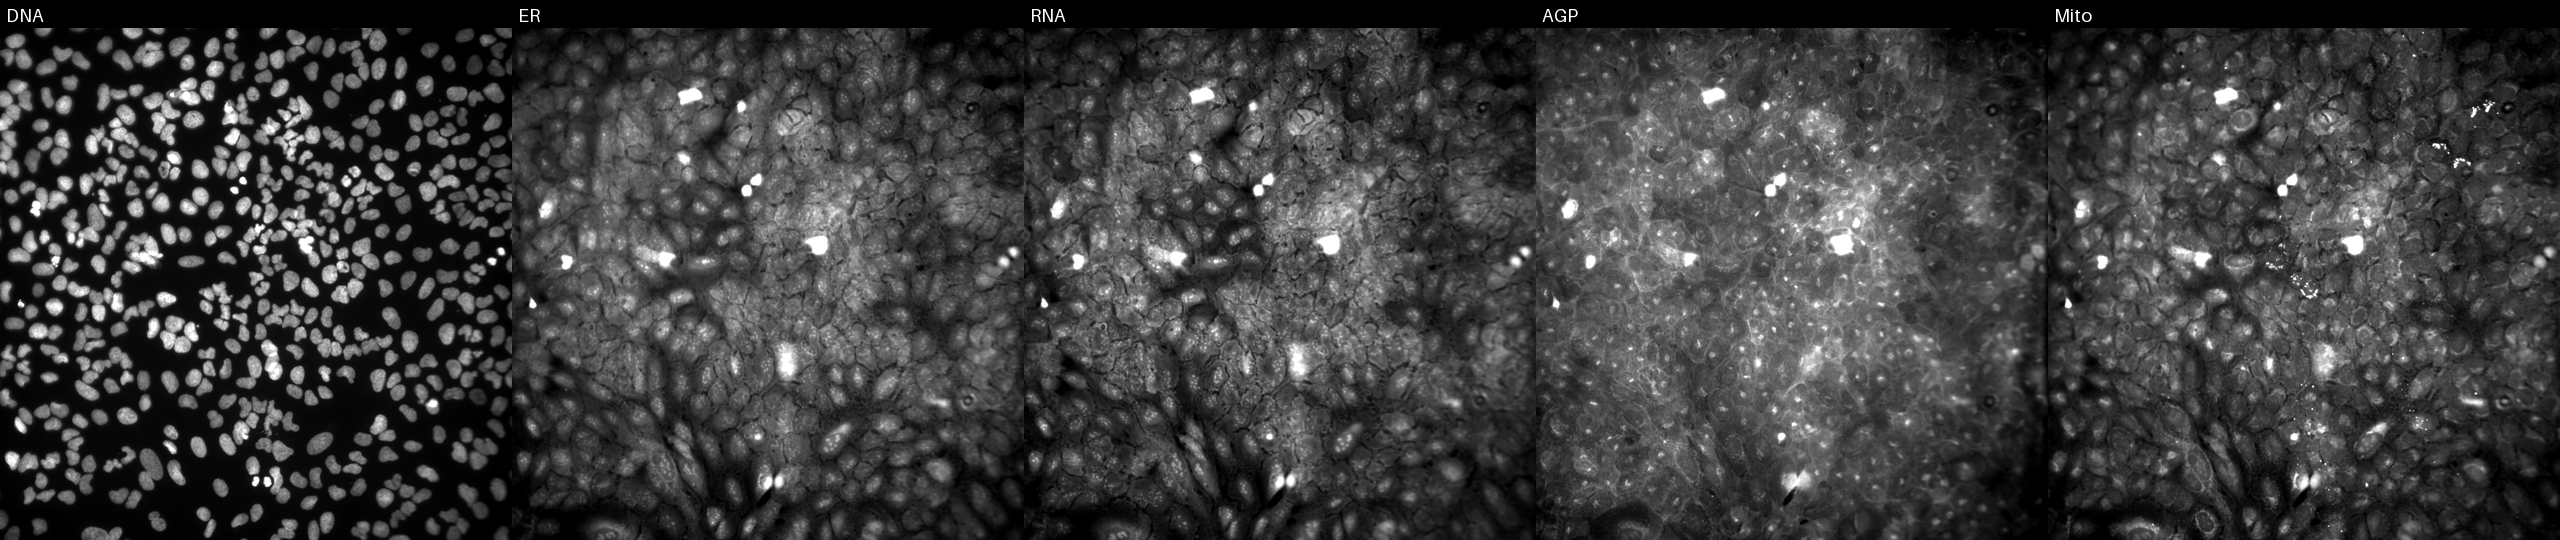
Channels (left→right): DNA (nuclei); ER (endoplasmic reticulum); RNA (nucleoli and cytoplasmic RNA); AGP (actin cytoskeleton, Golgi, and plasma membrane); Mito (mitochondria). U2OS osteosarcoma cells exposed to DMSO alone as a negative control (JUMP id JCP2022_033924). Cell Painting assay, JUMP-CP dataset.